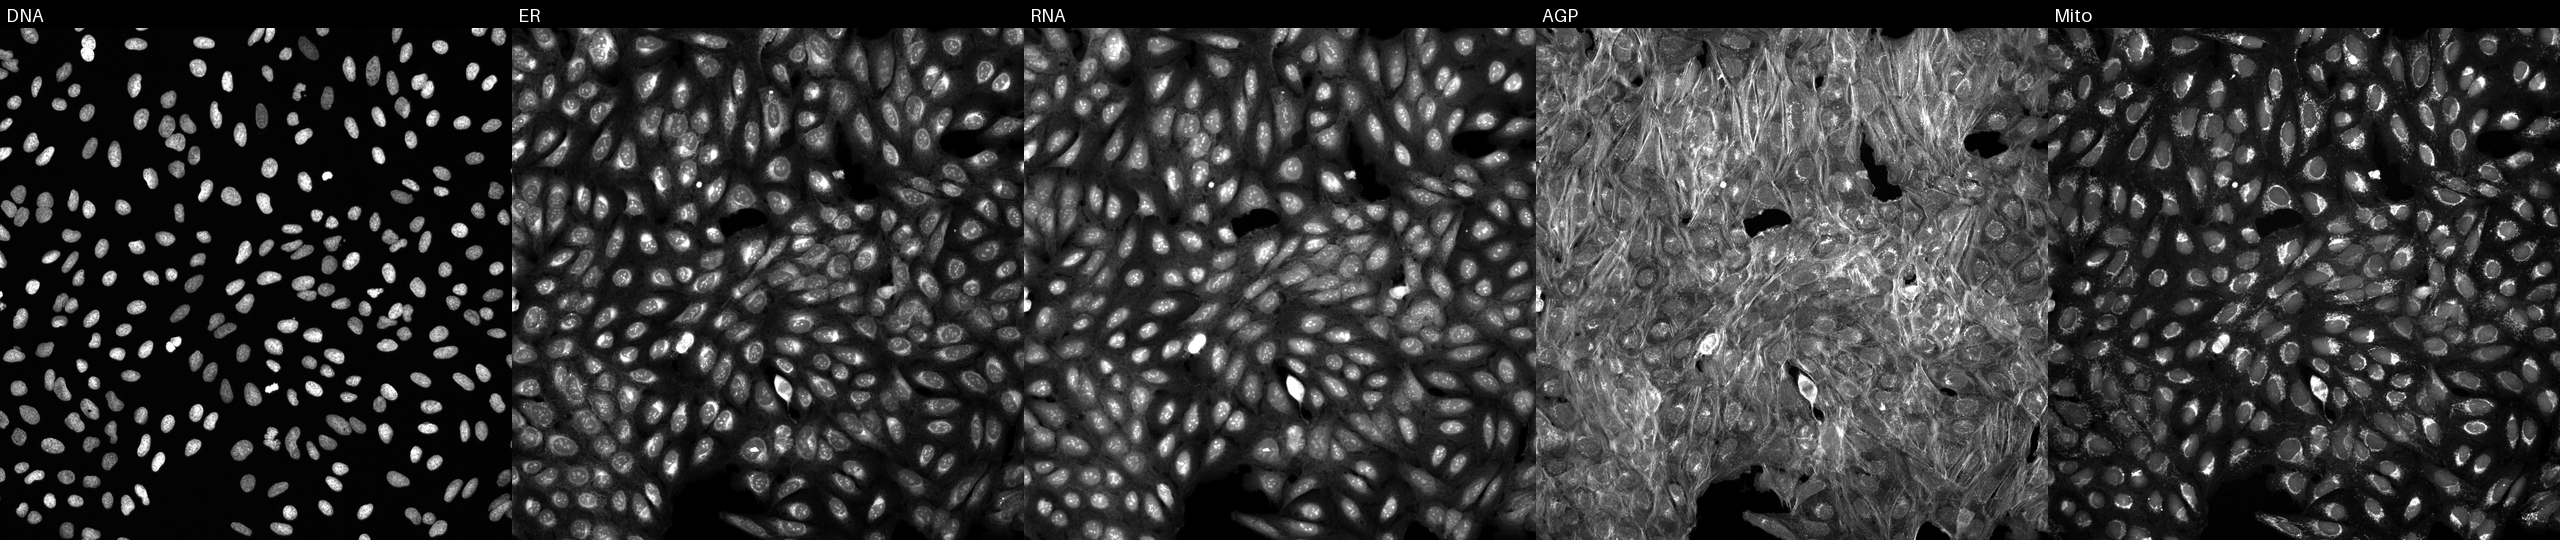
High-content fluorescence microscopy (Cell Painting). Cell line: U2OS. Perturbation: treated with a small-molecule compound (InChIKey ONIBWKKTOPOVIA-UHFFFAOYSA-N) (JUMP id JCP2022_064903). The five panels, left to right, show DNA (nuclei); ER (endoplasmic reticulum); RNA (nucleoli and cytoplasmic RNA); AGP (actin cytoskeleton, Golgi, and plasma membrane); Mito (mitochondria).